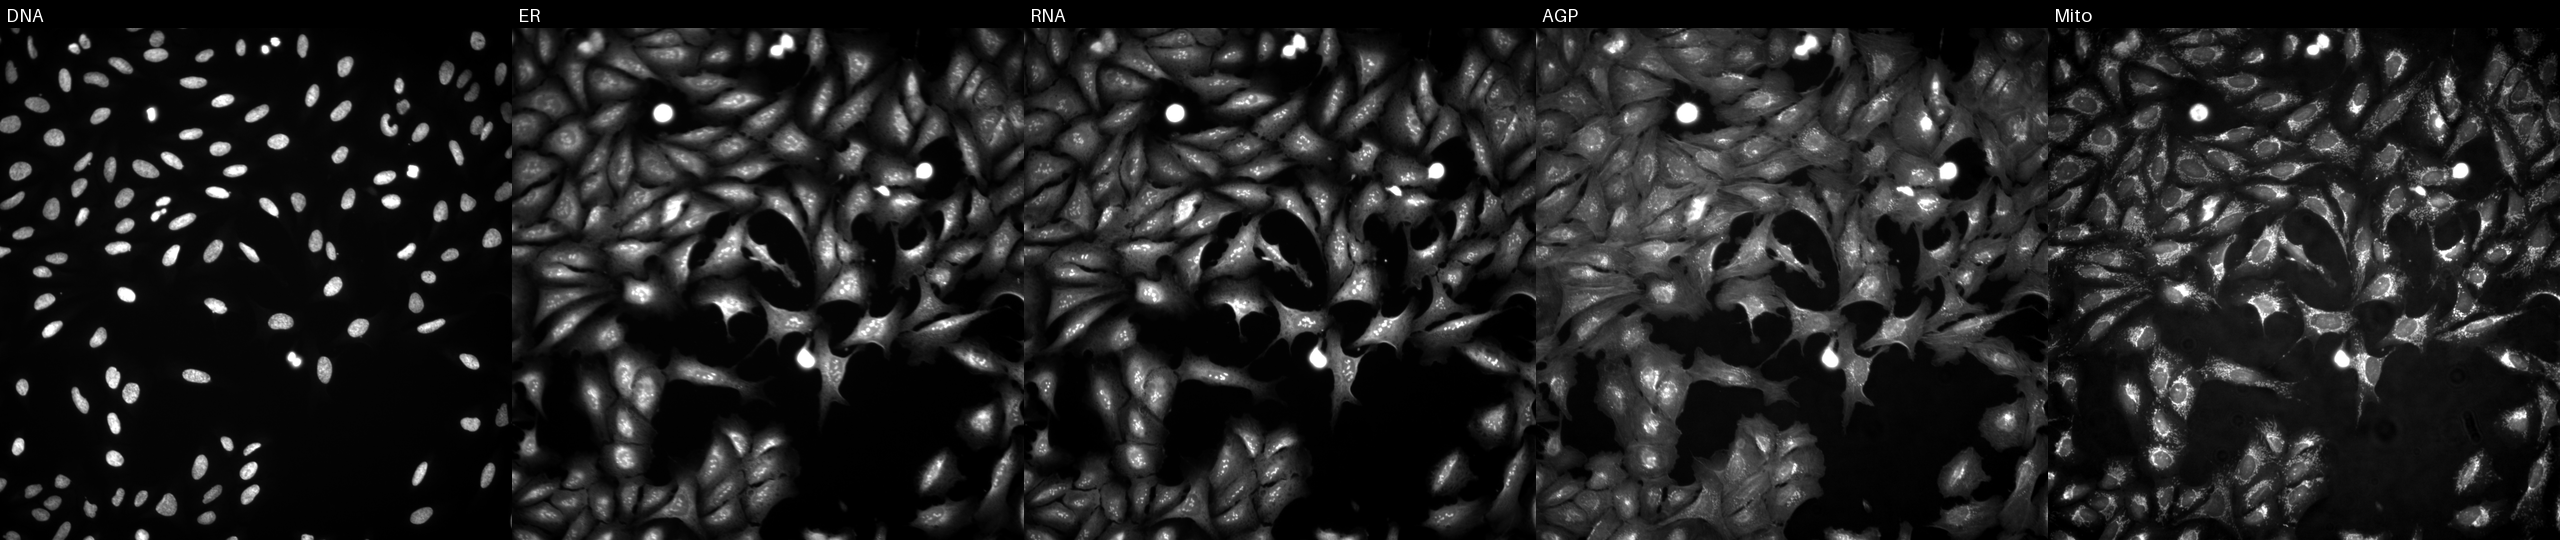
Five-channel Cell Painting image of U2OS cells with PPM1M overexpressed (ORF). Panels show, left to right, Hoechst 33342, concanavalin A, SYTO 14, phalloidin and WGA, MitoTracker.